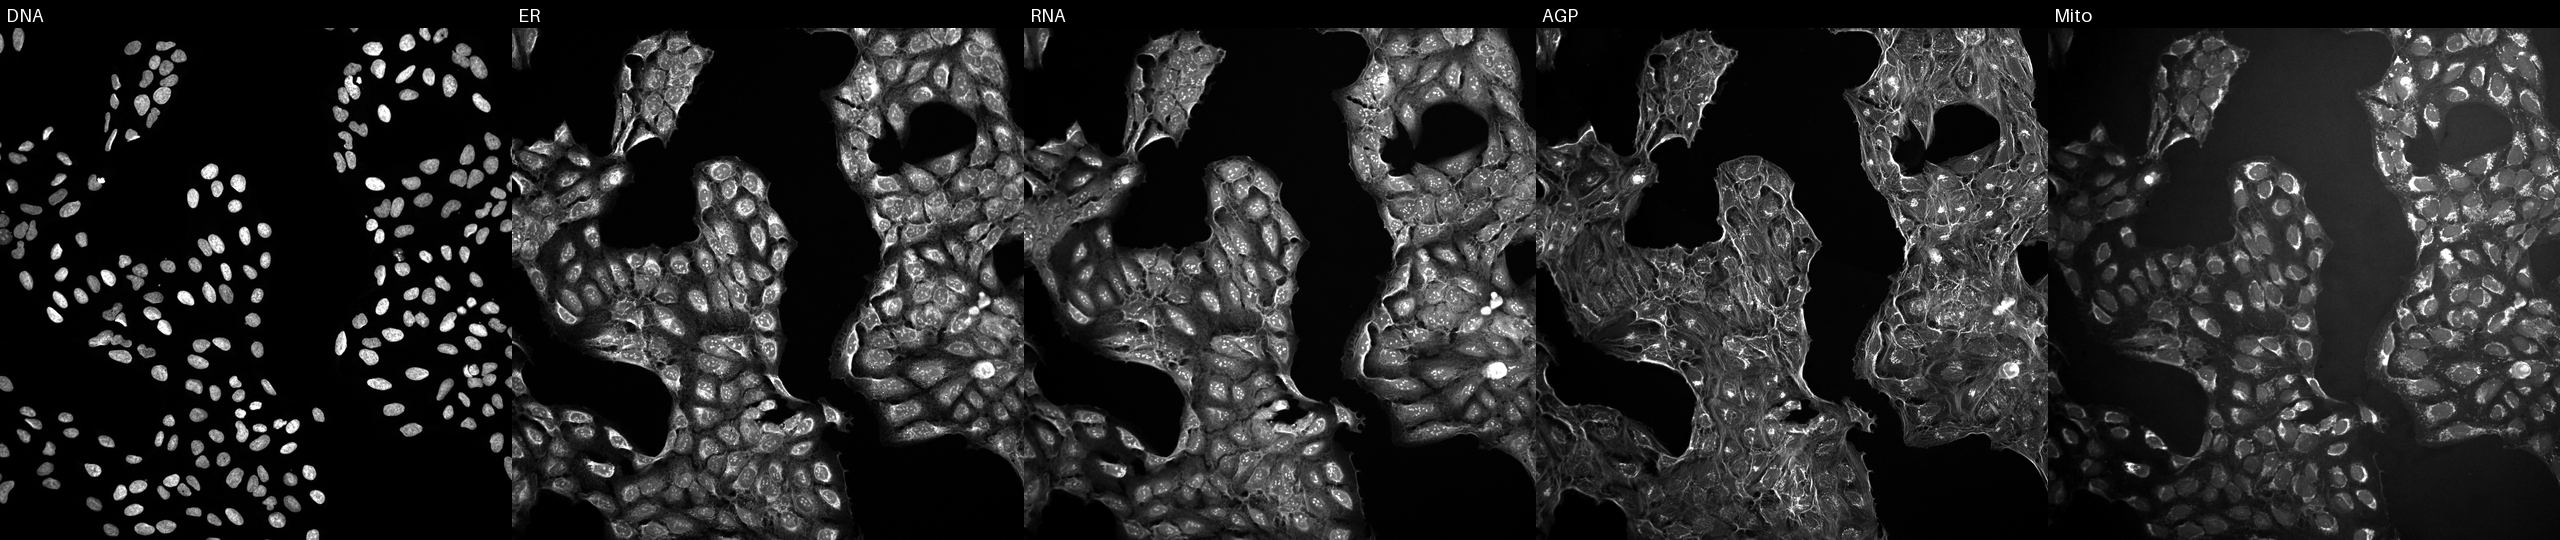
Five-channel Cell Painting image of U2OS cells exposed to a small-molecule compound. From left to right: DNA, ER, RNA, AGP, and Mito. Source 10, plate Dest210531-152324, well P21.